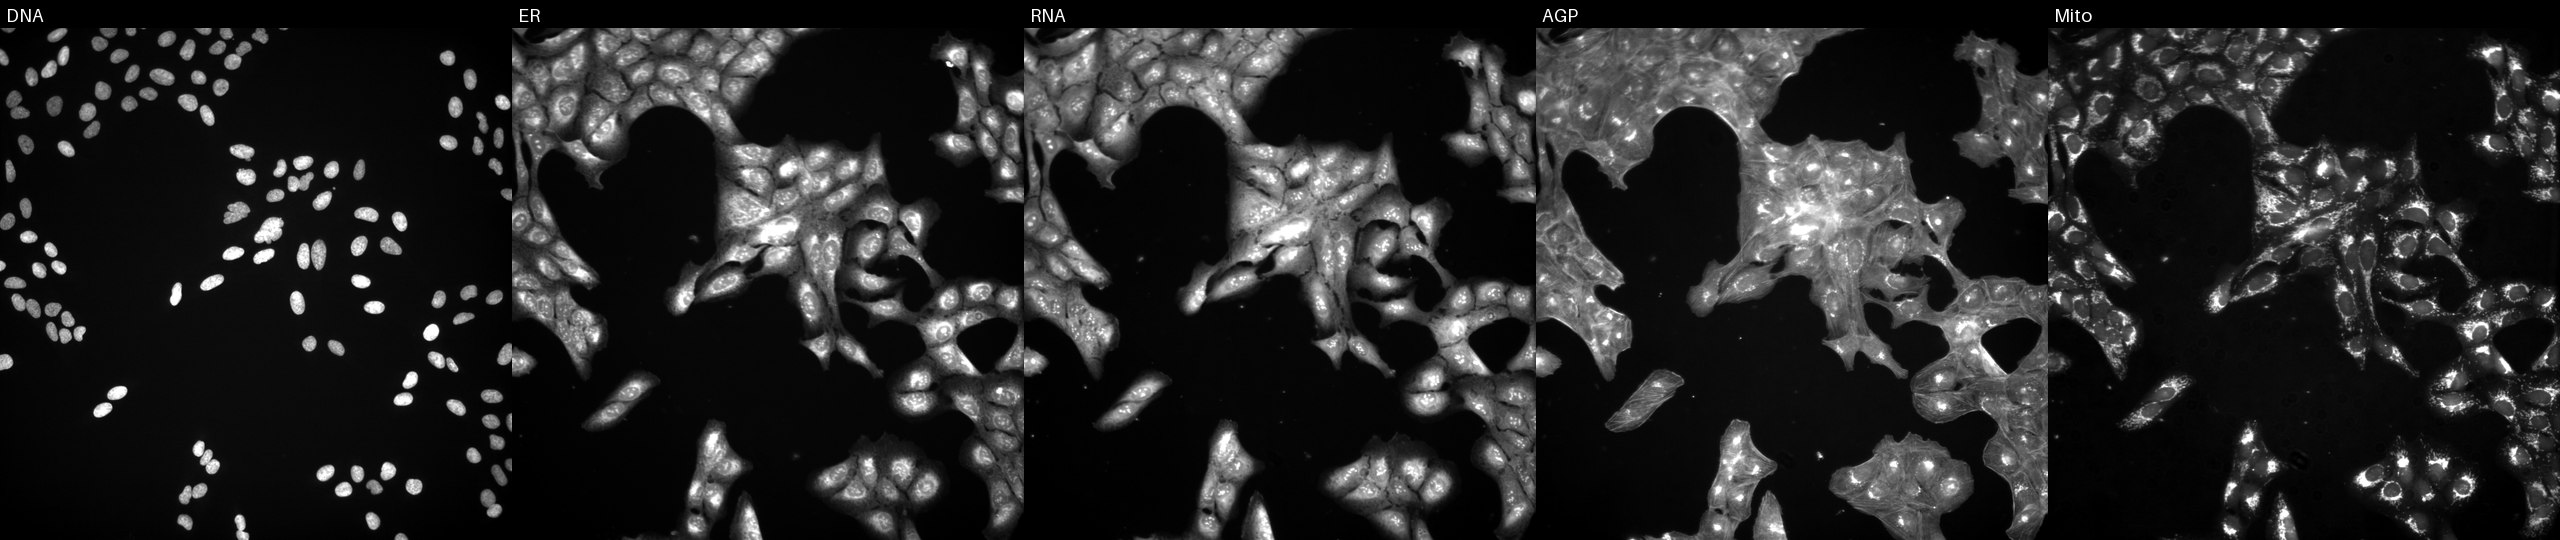
U2OS cells, Cell Painting assay, treated with a small-molecule compound (InChIKey JDCQTYITXUSUFP-UHFFFAOYSA-N) (JUMP id JCP2022_038998). The five panels, left to right, show DNA (nuclei); ER (endoplasmic reticulum); RNA (nucleoli and cytoplasmic RNA); AGP (actin cytoskeleton, Golgi, and plasma membrane); Mito (mitochondria). Each panel is percentile-stretched 16-bit fluorescence. Source 3, plate BR5867a3, well C14.